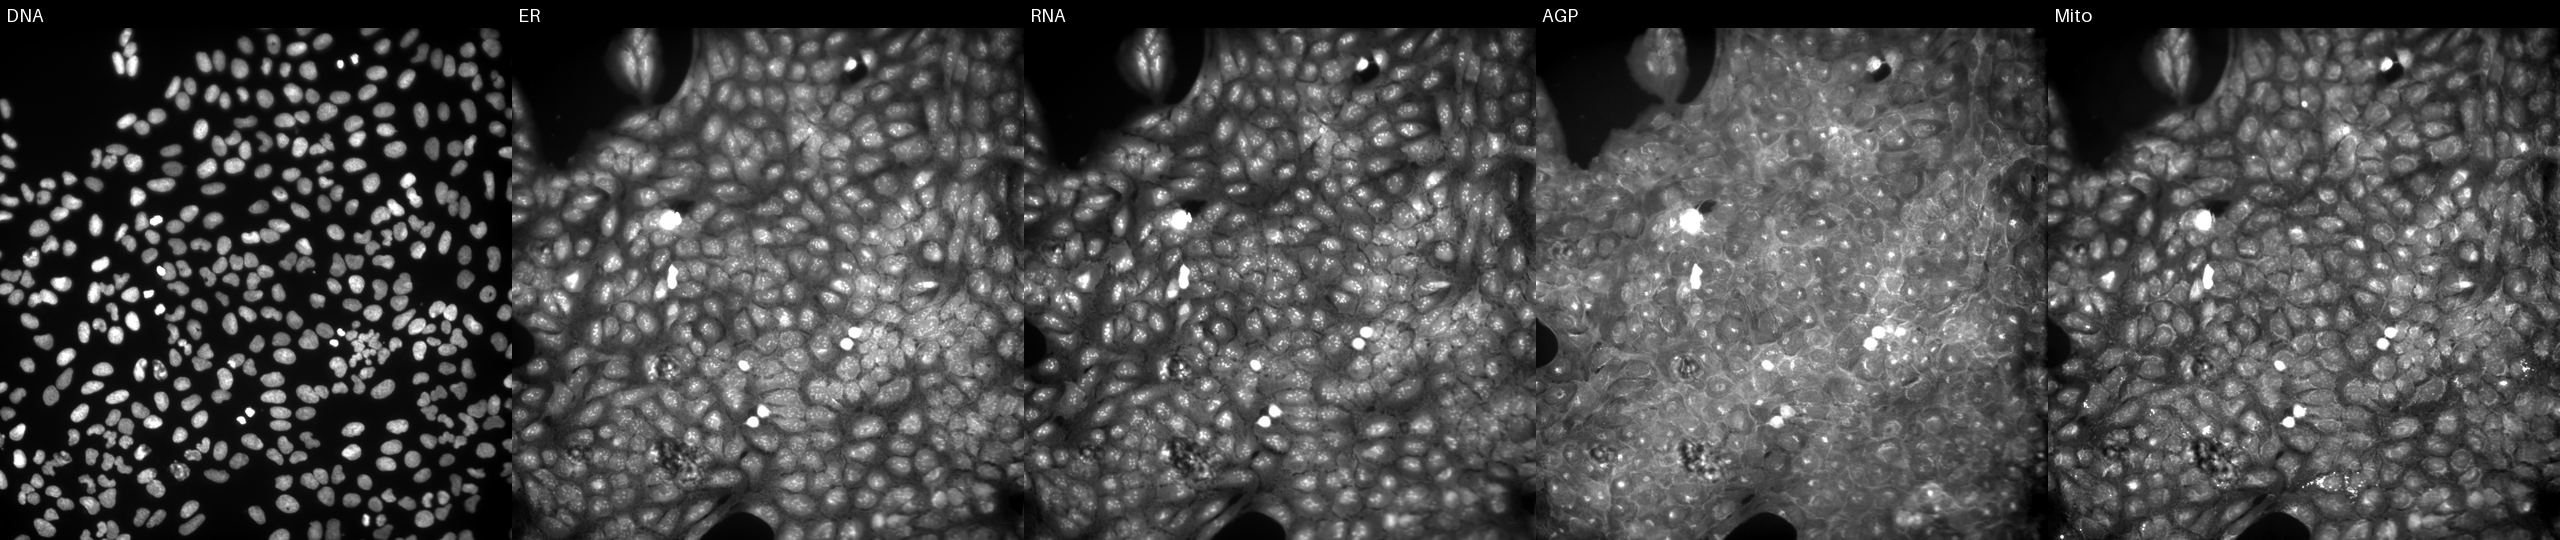
High-content fluorescence microscopy (Cell Painting). Cell line: U2OS. Perturbation: exposed to a small-molecule compound. Channels (left→right): DNA, ER, RNA, AGP, and Mito.